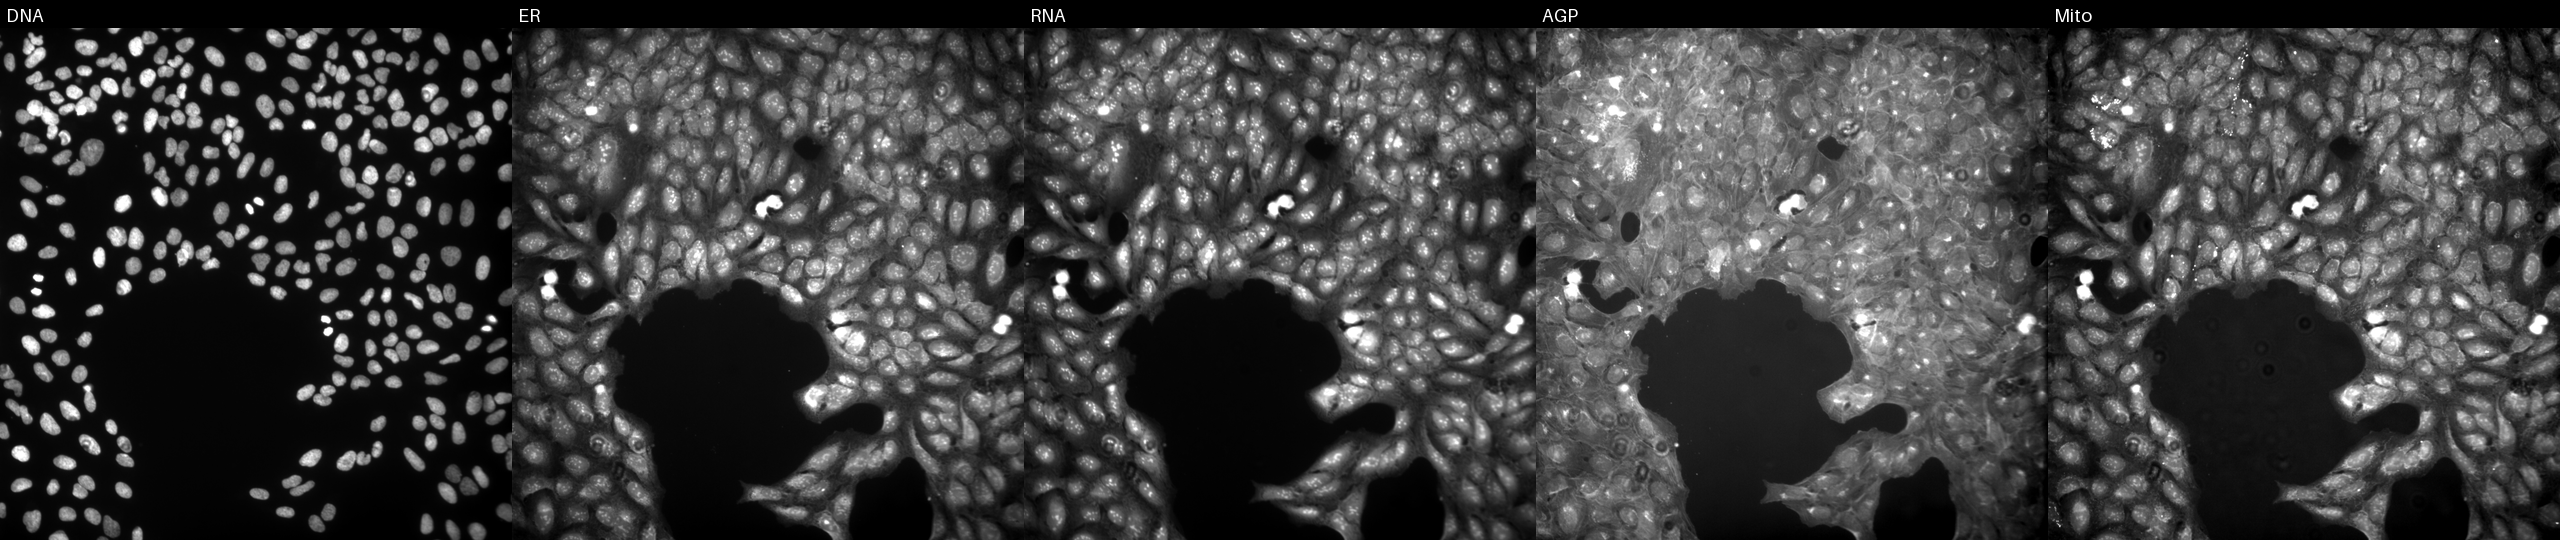
JUMP Cell Painting — COMPOUND plate. U2OS cells perturbed with a small-molecule compound (JUMP id JCP2022_086472). Channels (left→right): DNA (nuclei); ER (endoplasmic reticulum); RNA (nucleoli and cytoplasmic RNA); AGP (actin cytoskeleton, Golgi, and plasma membrane); Mito (mitochondria).